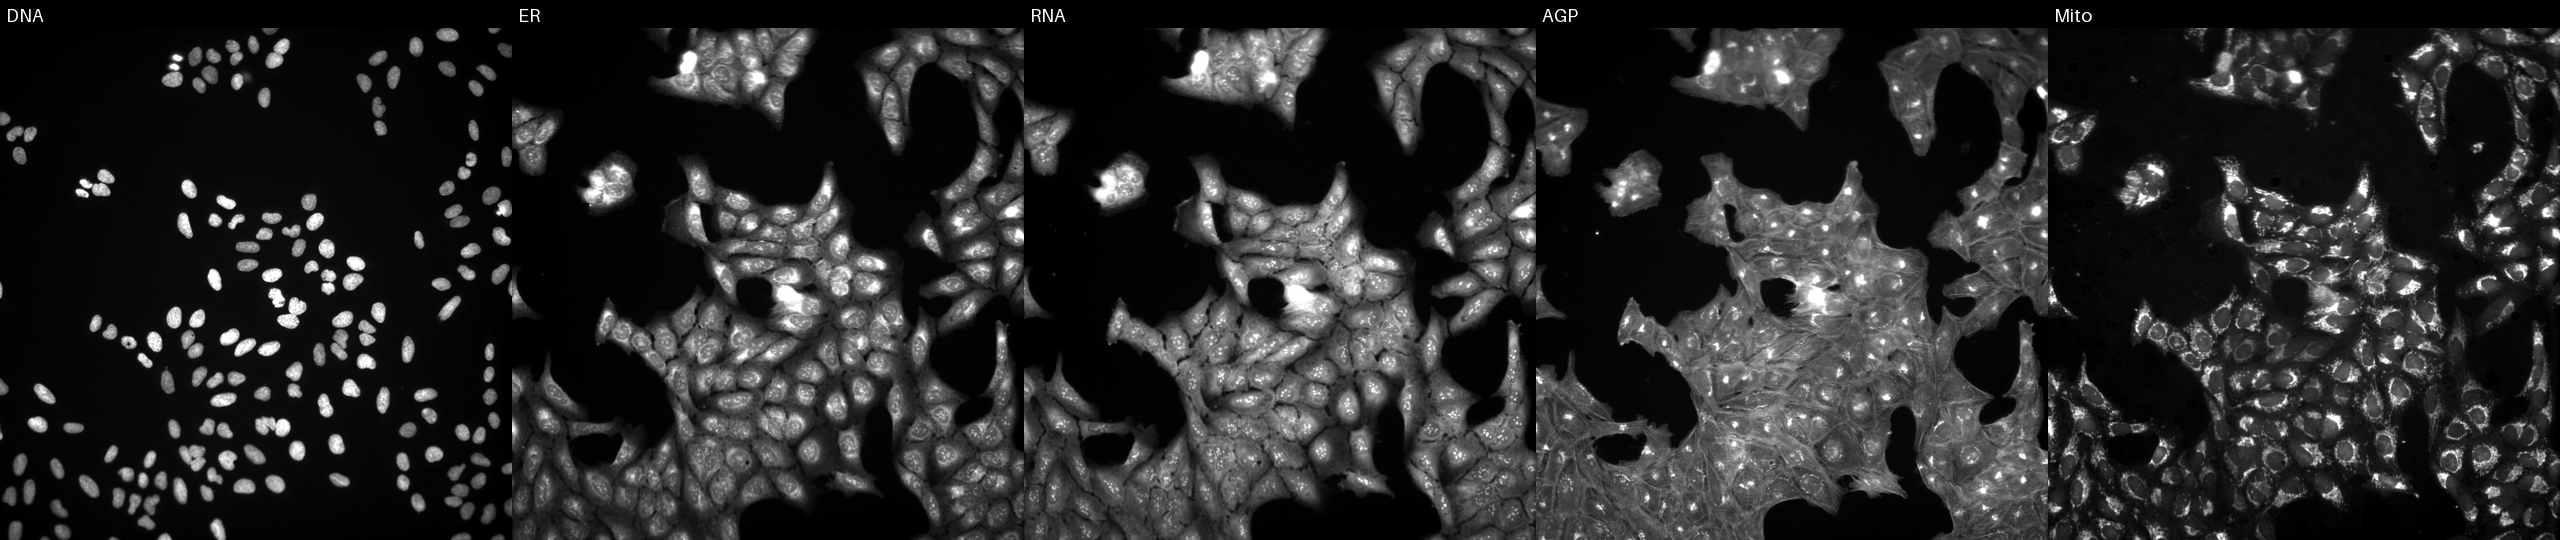
Five-channel Cell Painting image of U2OS cells treated with DMSO vehicle only (negative control). The five panels, left to right, show DNA (nuclei); ER (endoplasmic reticulum); RNA (nucleoli and cytoplasmic RNA); AGP (actin cytoskeleton, Golgi, and plasma membrane); Mito (mitochondria).